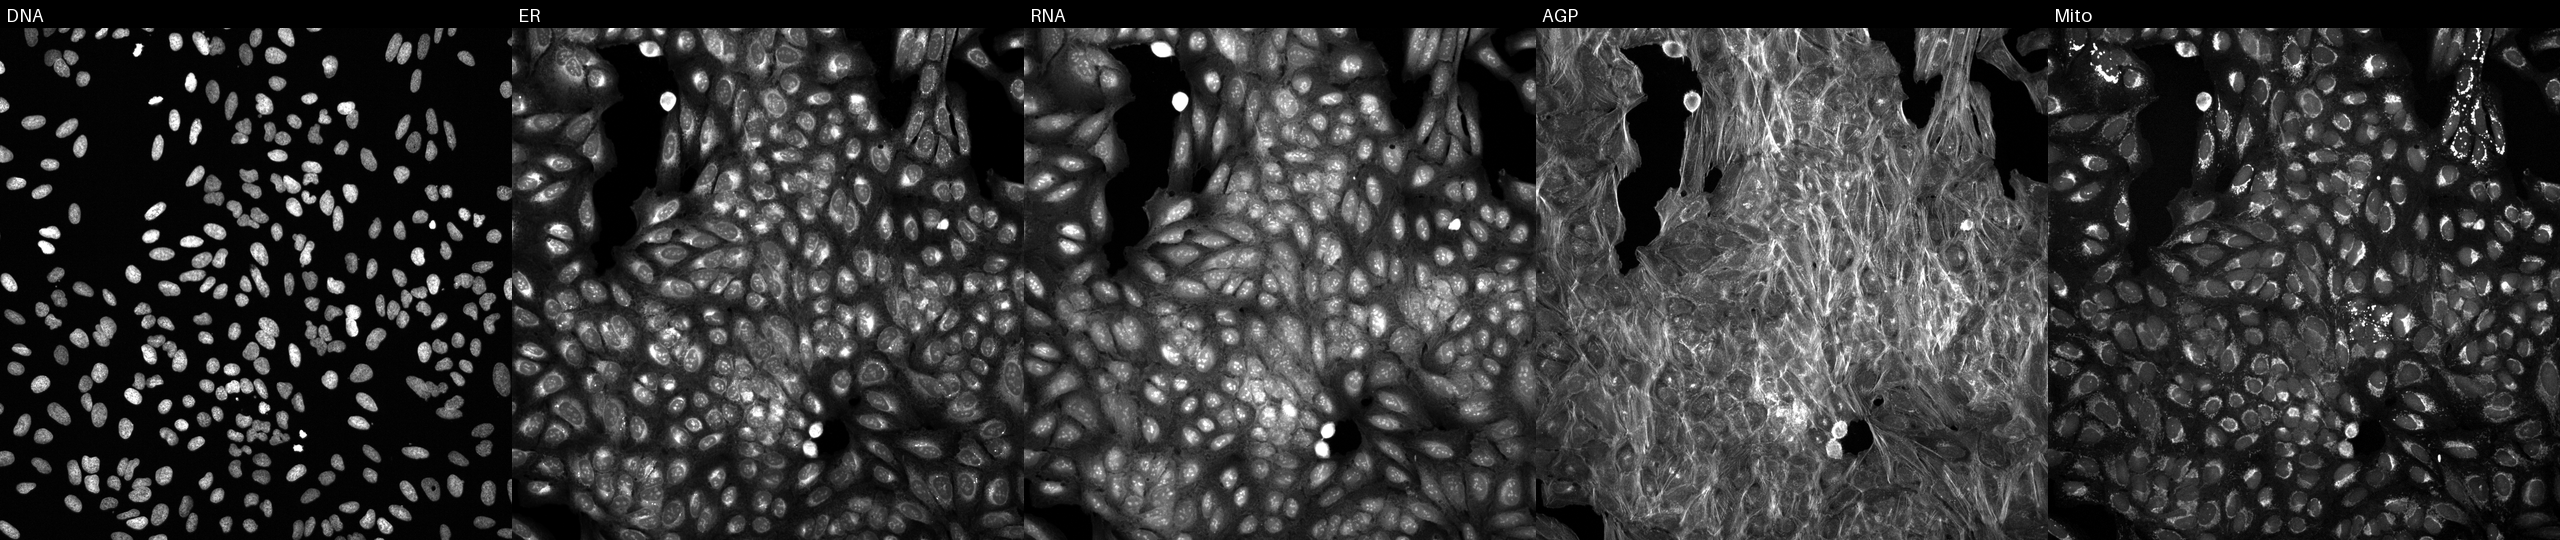
Five-channel Cell Painting image of U2OS cells treated with a small-molecule compound. The five panels, left to right, show DNA (nuclei); ER (endoplasmic reticulum); RNA (nucleoli and cytoplasmic RNA); AGP (actin cytoskeleton, Golgi, and plasma membrane); Mito (mitochondria). Source 6, plate 110000293083, well I05.